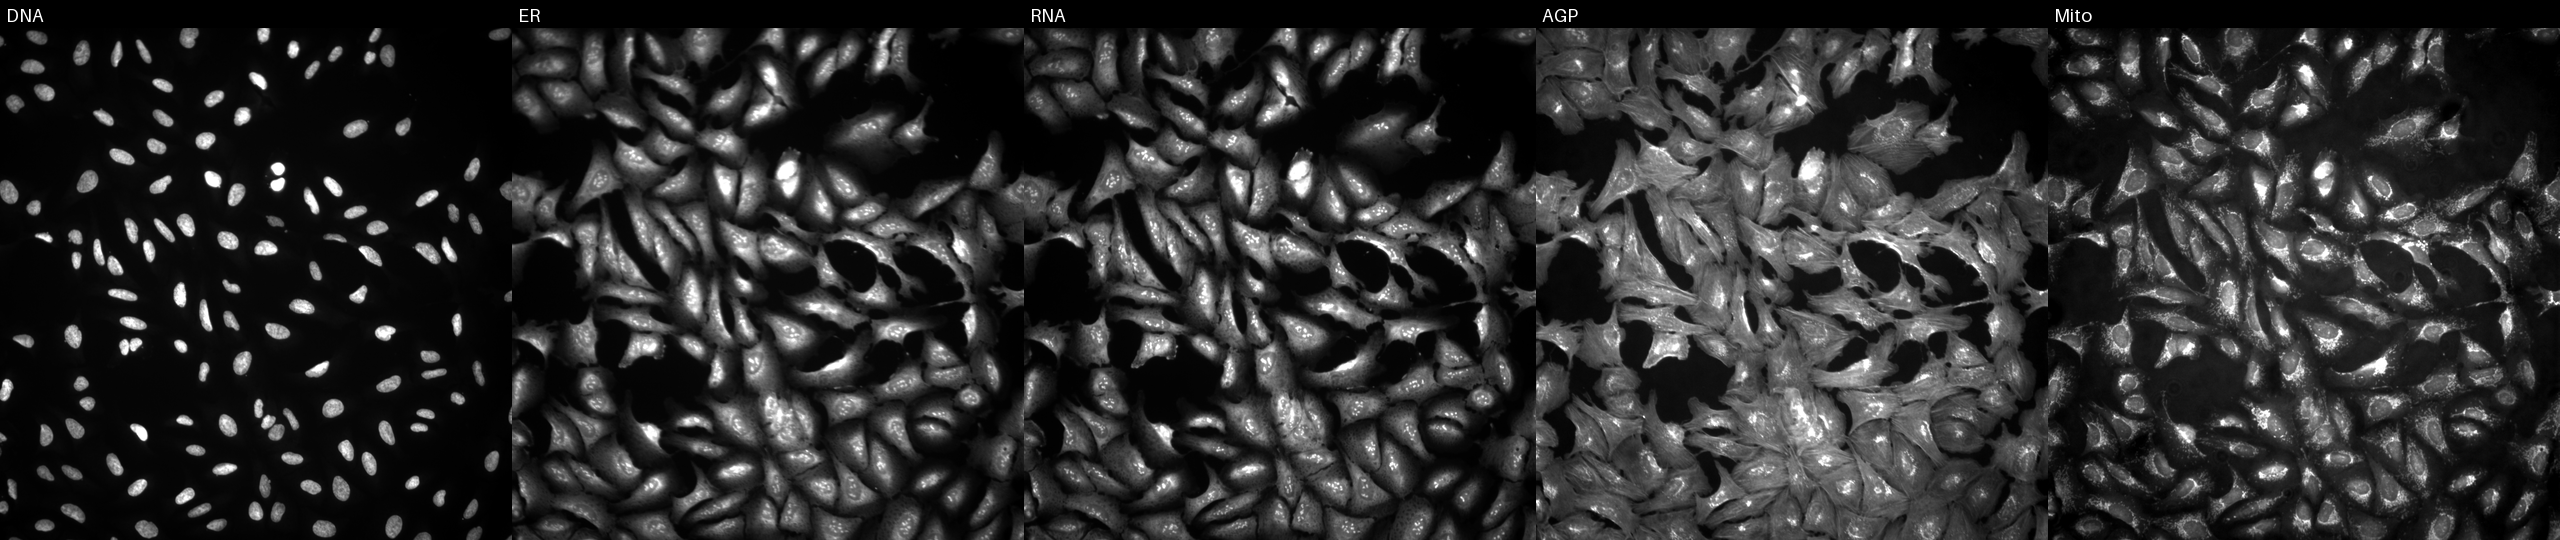
High-content fluorescence microscopy (Cell Painting). Cell line: U2OS. Perturbation: with TAC3 overexpressed (ORF) (JUMP id JCP2022_901522). Panels show, left to right, DNA, ER, RNA, AGP, and Mito. Source 4, plate BR00124784, well D06.